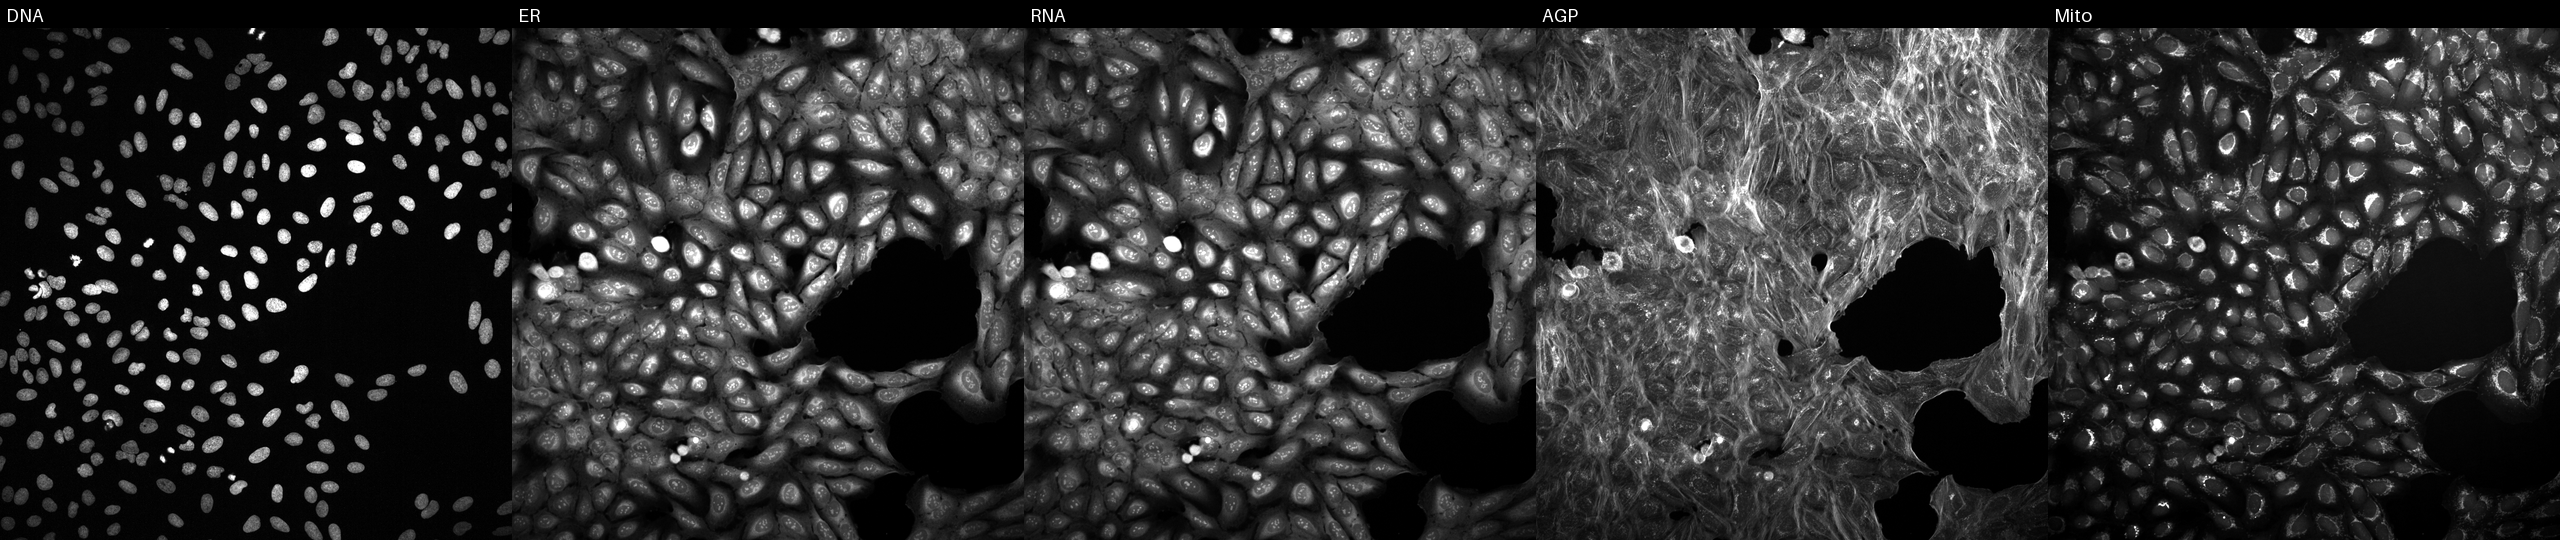
JUMP Cell Painting — TARGET2 plate. U2OS cells perturbed with a small-molecule compound (InChIKey UQNAFPHGVPVTAL-UHFFFAOYSA-N). The five panels, left to right, show DNA (nuclei); ER (endoplasmic reticulum); RNA (nucleoli and cytoplasmic RNA); AGP (actin cytoskeleton, Golgi, and plasma membrane); Mito (mitochondria).